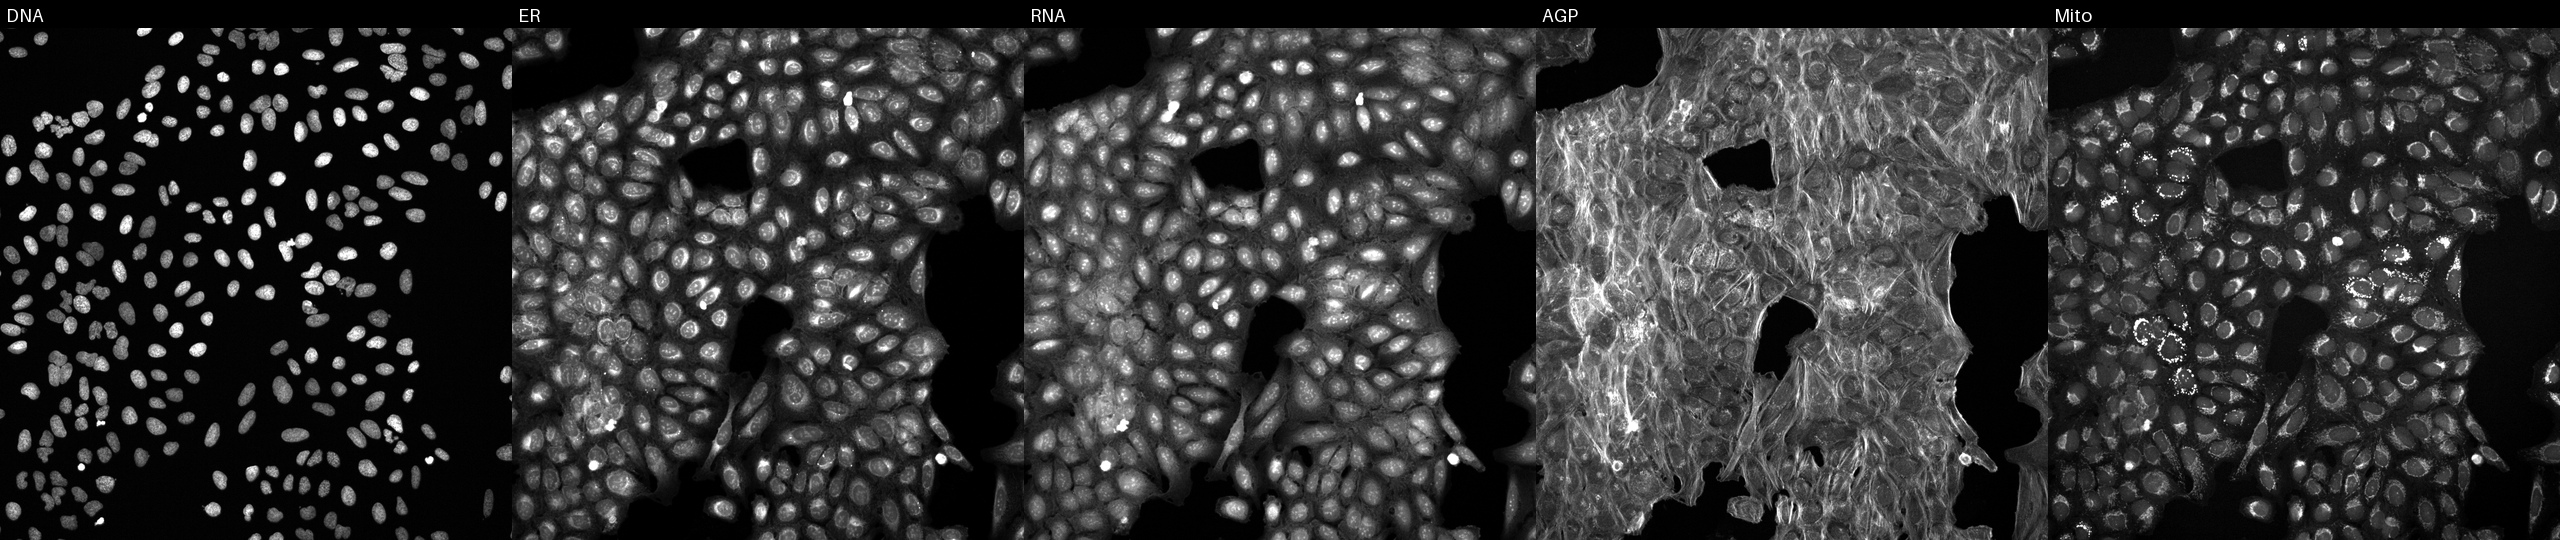
U2OS cells, Cell Painting assay, treated with a small-molecule compound (InChIKey KIZGMQQKNOAADI-UHFFFAOYSA-N) (JUMP id JCP2022_044929). From left to right: Hoechst 33342, concanavalin A, SYTO 14, phalloidin and WGA, MitoTracker. Each panel is percentile-stretched 16-bit fluorescence.